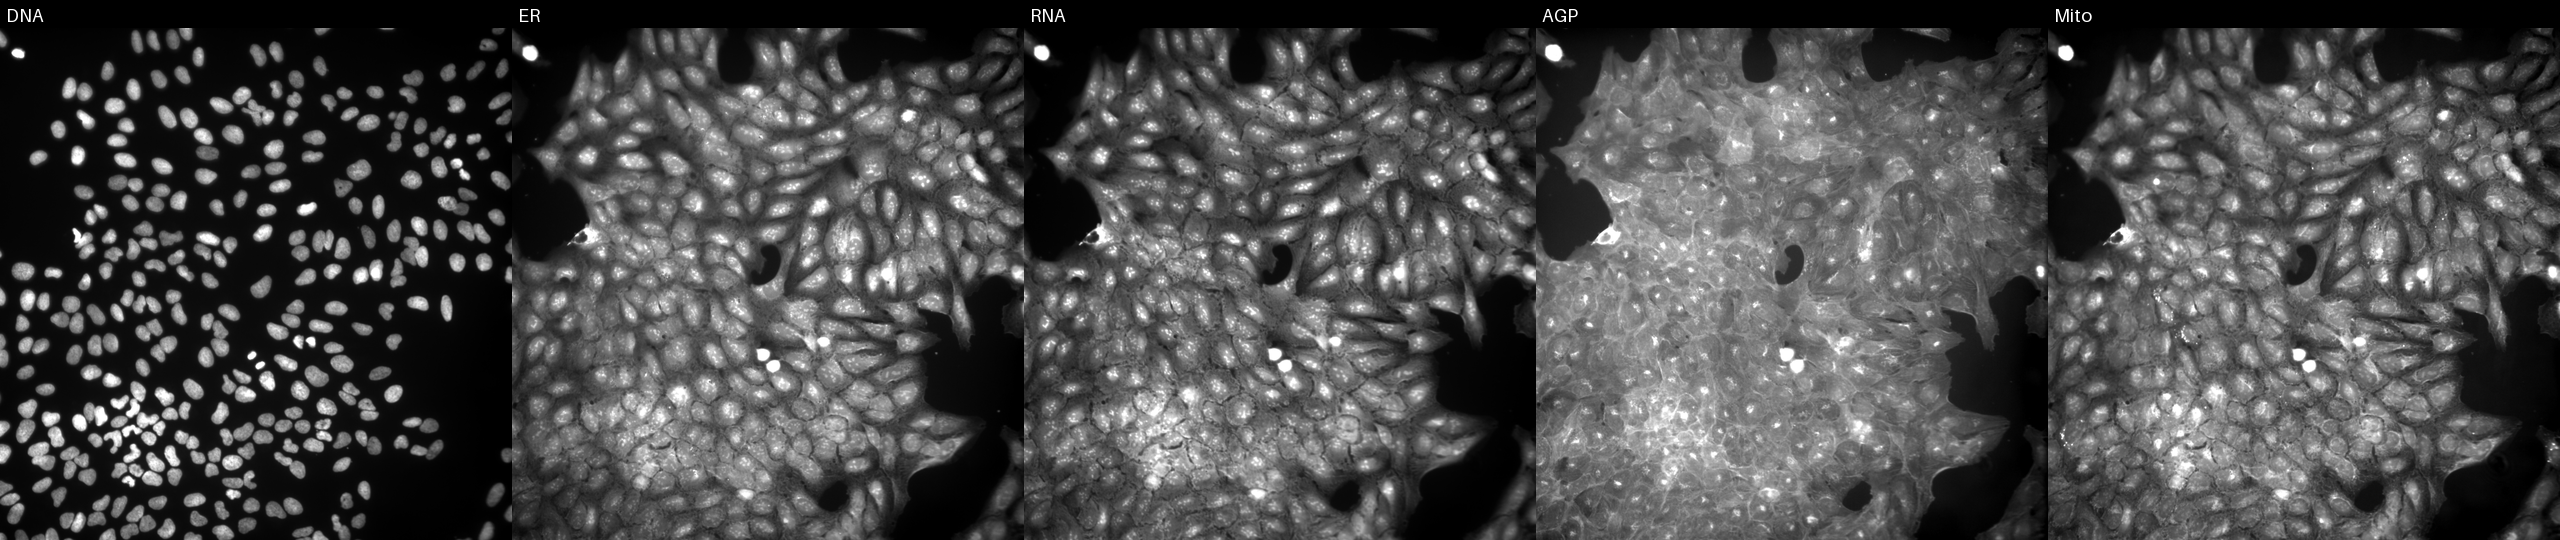
U2OS cells, Cell Painting assay, treated with a small-molecule compound (InChIKey BGVAWLOHHDAECK-UHFFFAOYSA-N). Channels (left→right): DNA (nuclei); ER (endoplasmic reticulum); RNA (nucleoli and cytoplasmic RNA); AGP (actin cytoskeleton, Golgi, and plasma membrane); Mito (mitochondria). Each panel is percentile-stretched 16-bit fluorescence. Source 9, plate GR00003381, well AF39.